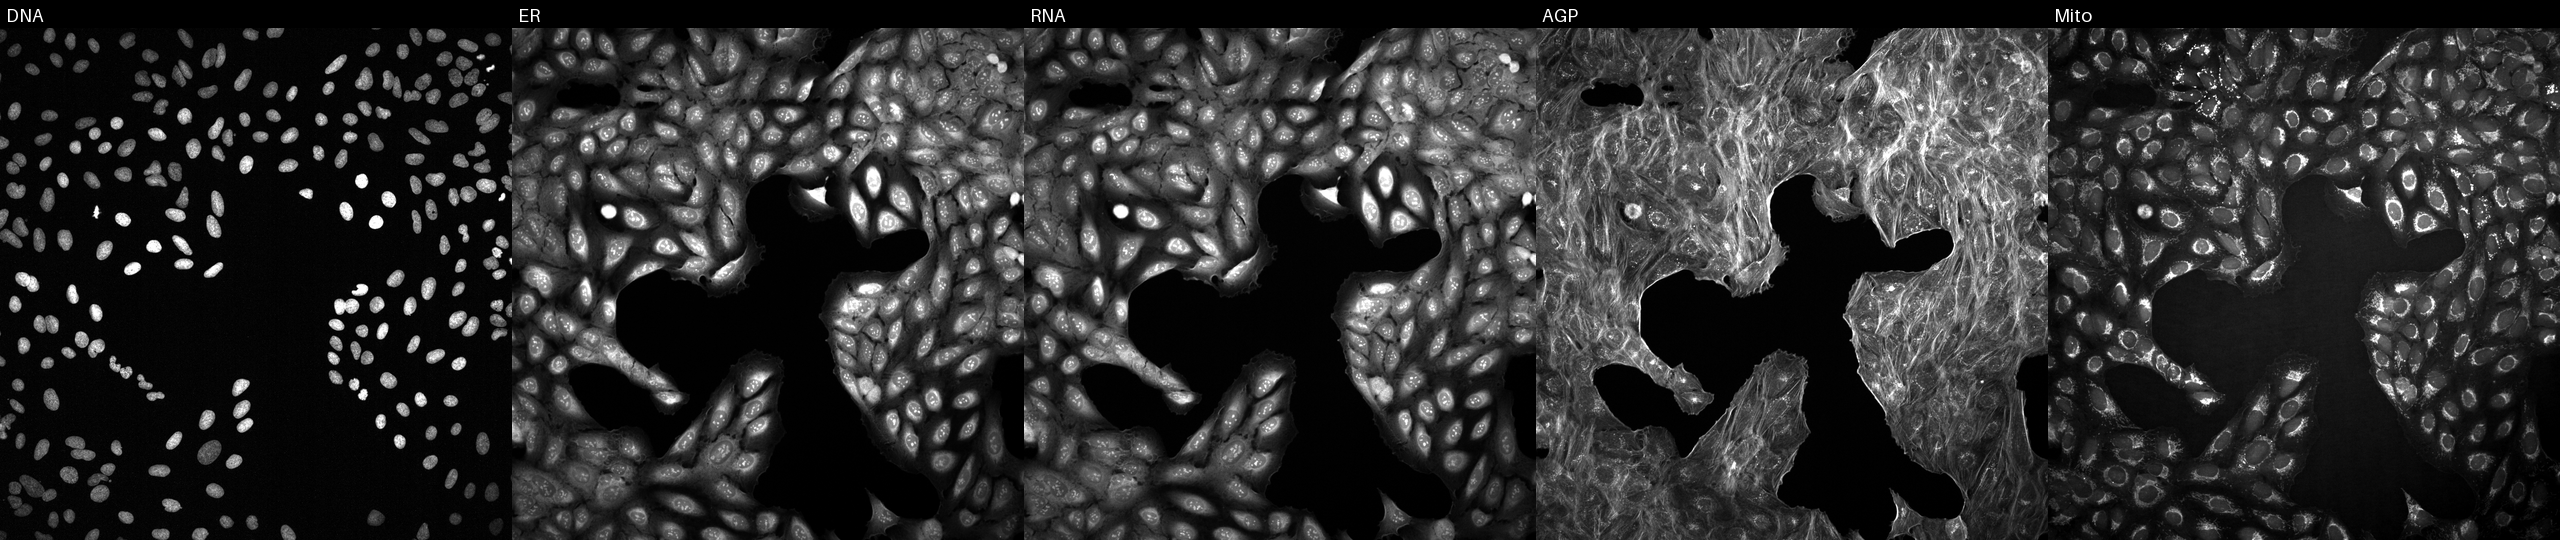
Channels (left→right): DNA (nuclei); ER (endoplasmic reticulum); RNA (nucleoli and cytoplasmic RNA); AGP (actin cytoskeleton, Golgi, and plasma membrane); Mito (mitochondria). U2OS osteosarcoma cells treated with DMSO vehicle only (negative control) (JUMP id JCP2022_033924). Cell Painting assay, JUMP-CP dataset.